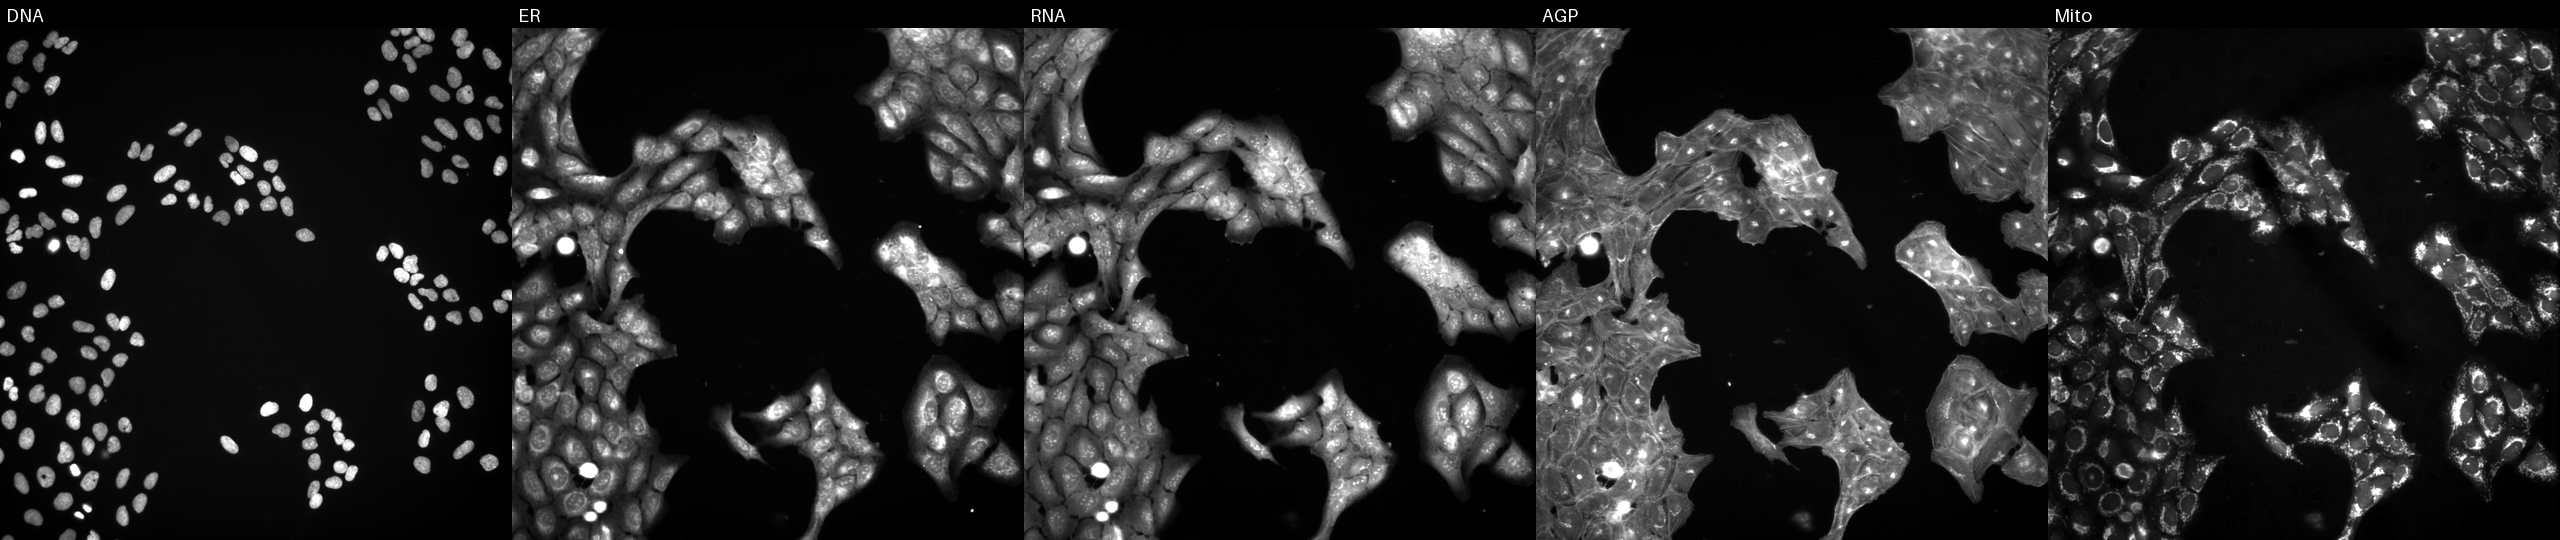
Panels show, left to right, Hoechst 33342, concanavalin A, SYTO 14, phalloidin and WGA, MitoTracker. U2OS osteosarcoma cells exposed to a small-molecule compound (InChIKey UZDORQWMYRRLQV-UHFFFAOYSA-N) [SMILES: Cc1cc(C)cc(C(=O)N(C)C(Cc2ccc(-c3ccccc3)cc2)C(=O)NC(Cc2c[nH]c3ccccc23)C(=O)O)c1] (JUMP id JCP2022_092464). Cell Painting assay, JUMP-CP dataset.